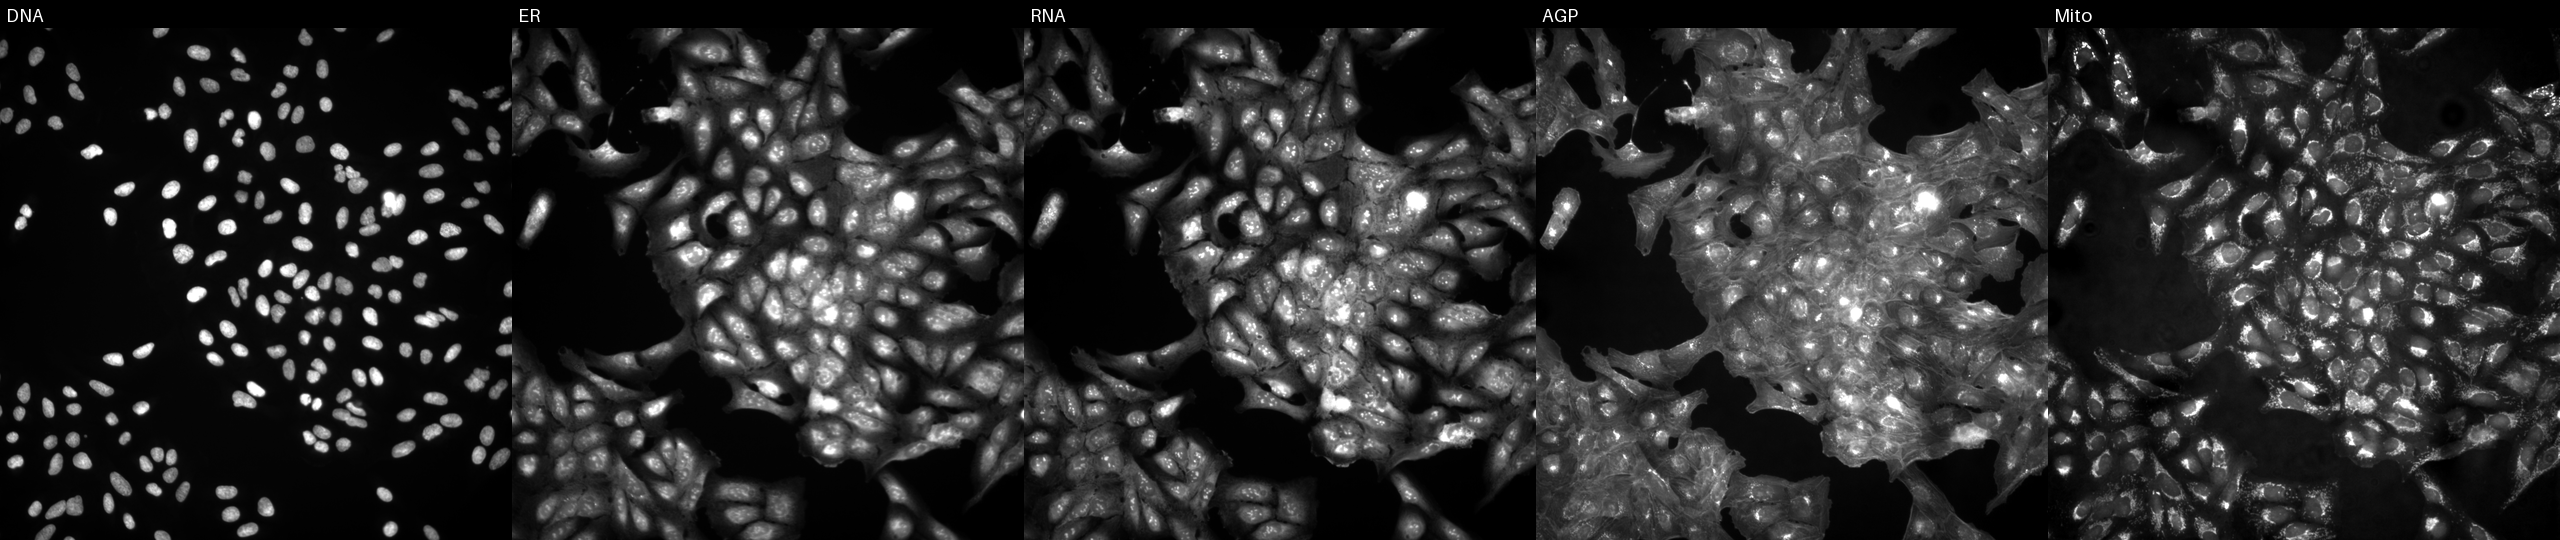
High-content fluorescence microscopy (Cell Painting). Cell line: U2OS. Perturbation: untreated (empty-well control) (JUMP id JCP2022_999999). The five panels, left to right, show DNA, ER, RNA, AGP, and Mito.